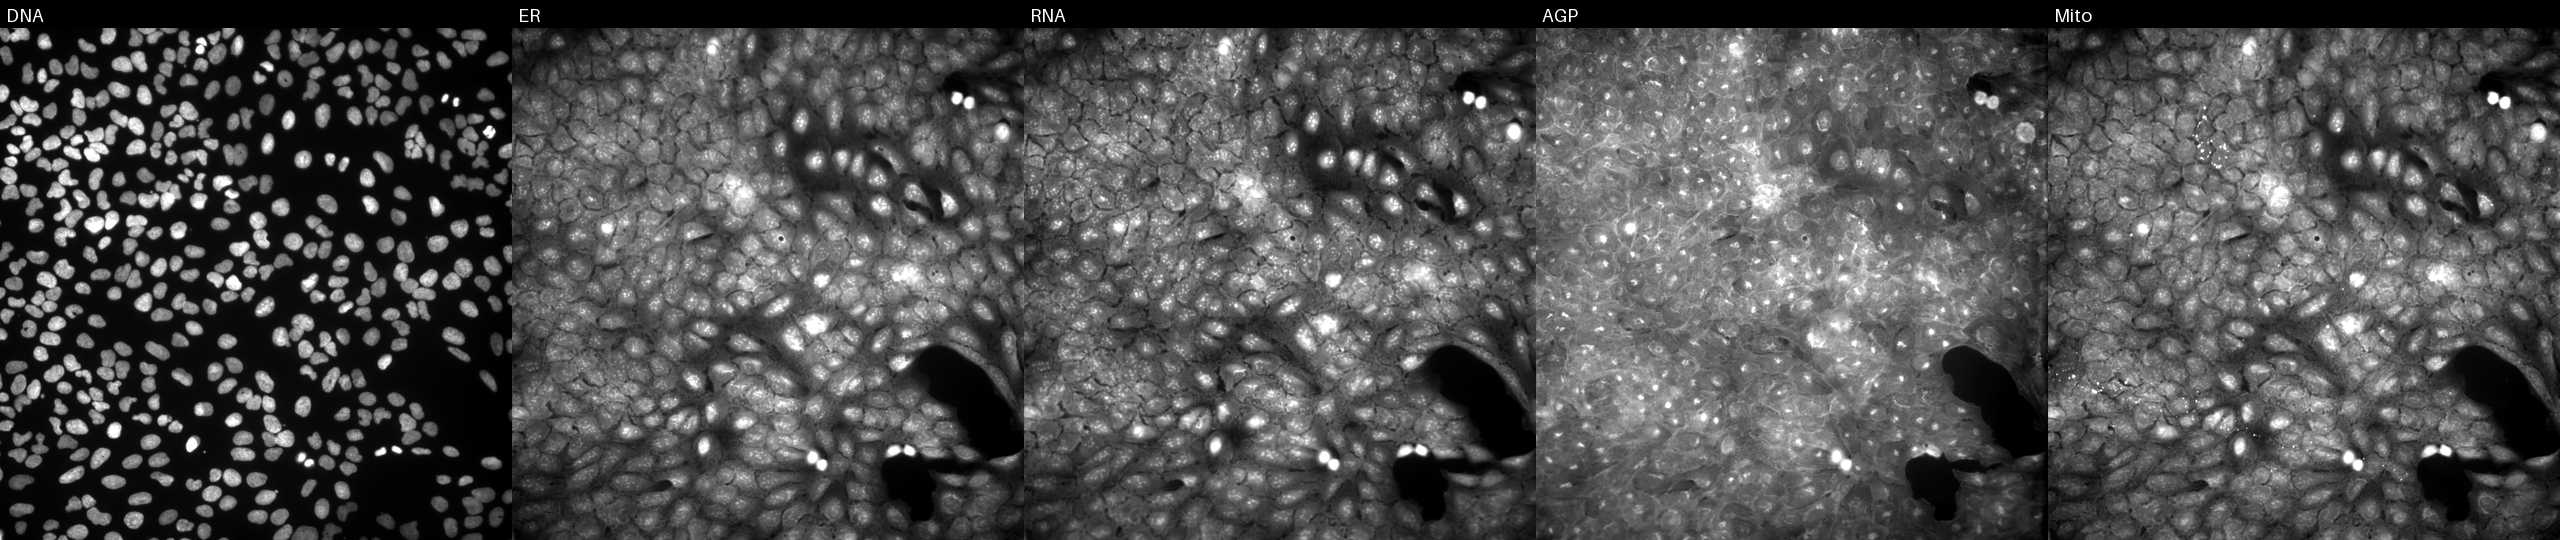
Five-channel Cell Painting image of U2OS cells perturbed with a small-molecule compound (InChIKey LBQCUXUTTHIVQP-UHFFFAOYSA-N). The five panels, left to right, show DNA (nuclei); ER (endoplasmic reticulum); RNA (nucleoli and cytoplasmic RNA); AGP (actin cytoskeleton, Golgi, and plasma membrane); Mito (mitochondria). Source 9, plate GR00003381, well U31.